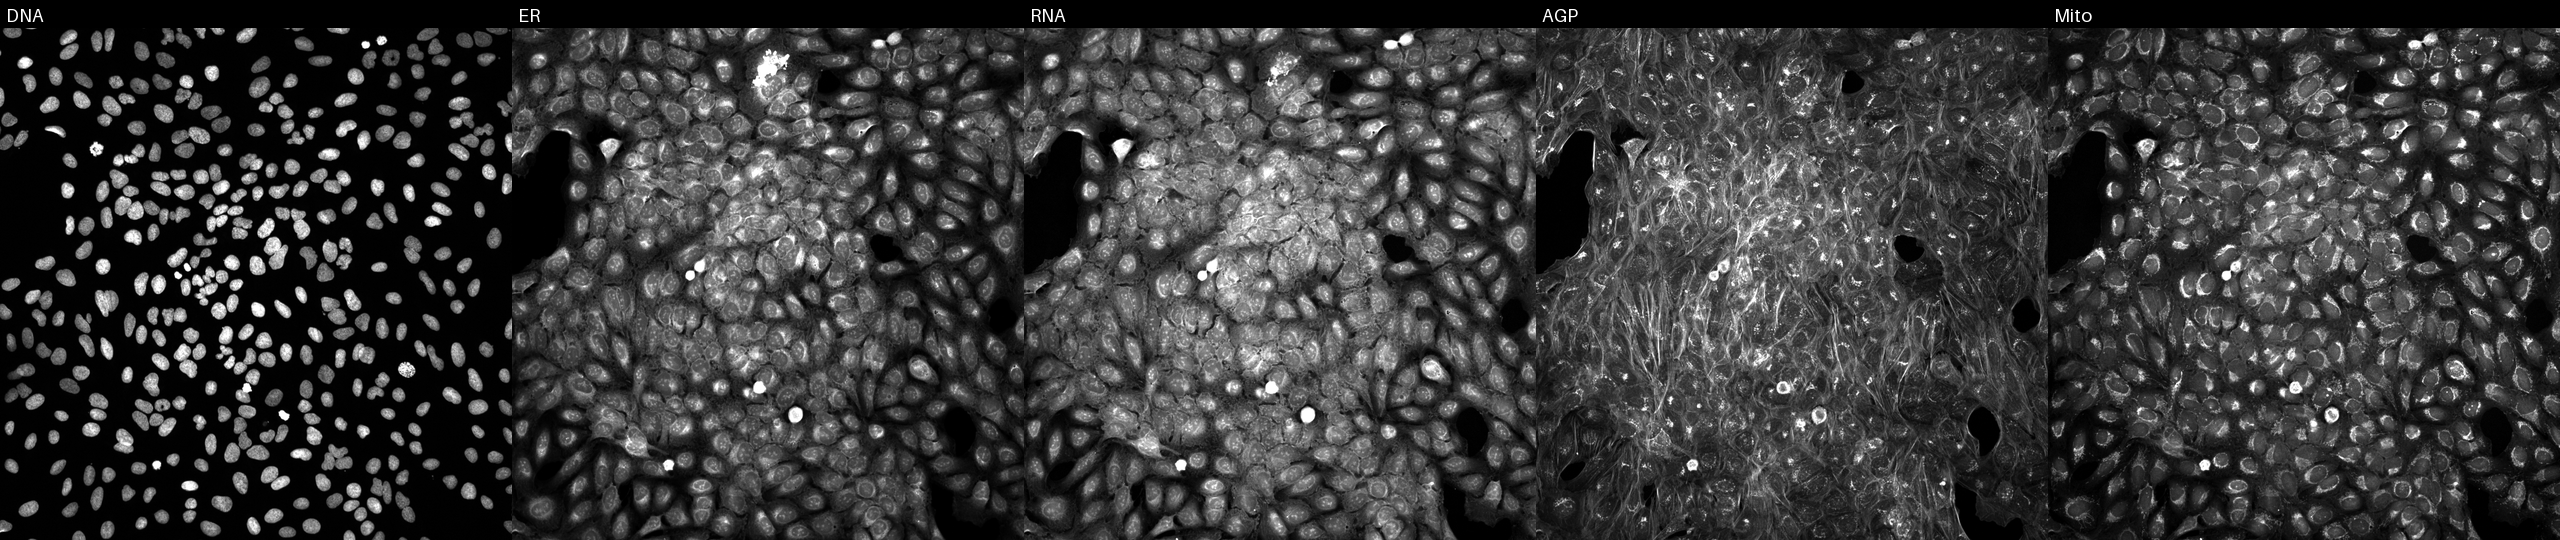
This image strip shows the five Cell Painting channels for a single field of U2OS cells perturbed with a small-molecule compound (JUMP id JCP2022_028032). Channels (left→right): DNA (nuclei); ER (endoplasmic reticulum); RNA (nucleoli and cytoplasmic RNA); AGP (actin cytoskeleton, Golgi, and plasma membrane); Mito (mitochondria).